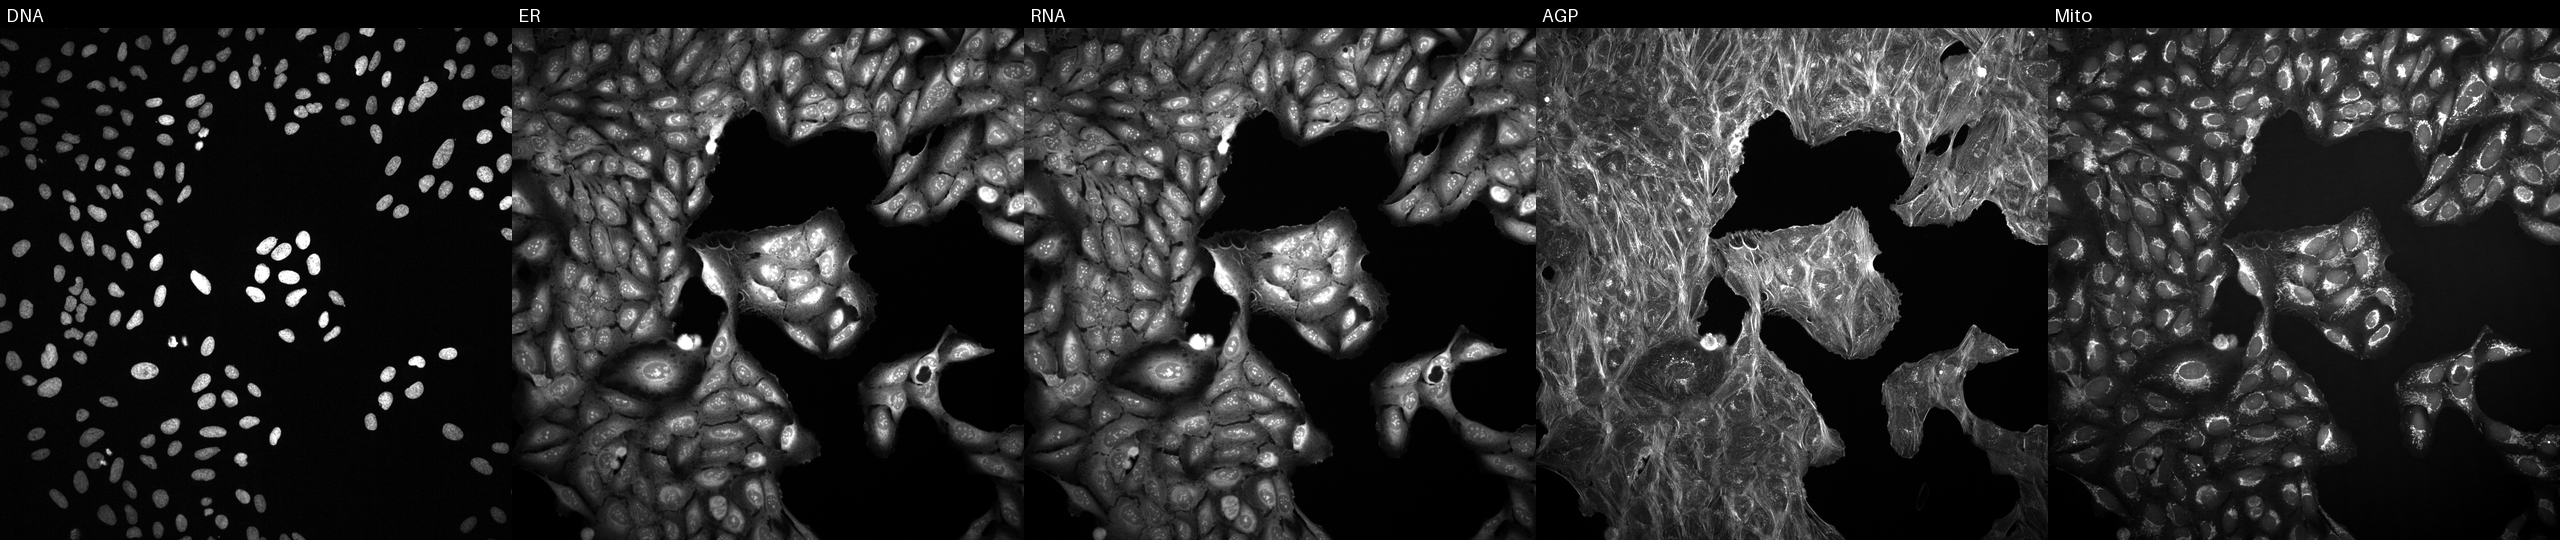
JUMP Cell Painting — TARGET2 plate. U2OS cells perturbed with a small-molecule compound (InChIKey YCYMCMYLORLIJX-UHFFFAOYSA-N). Panels show, left to right, DNA, ER, RNA, AGP, and Mito.